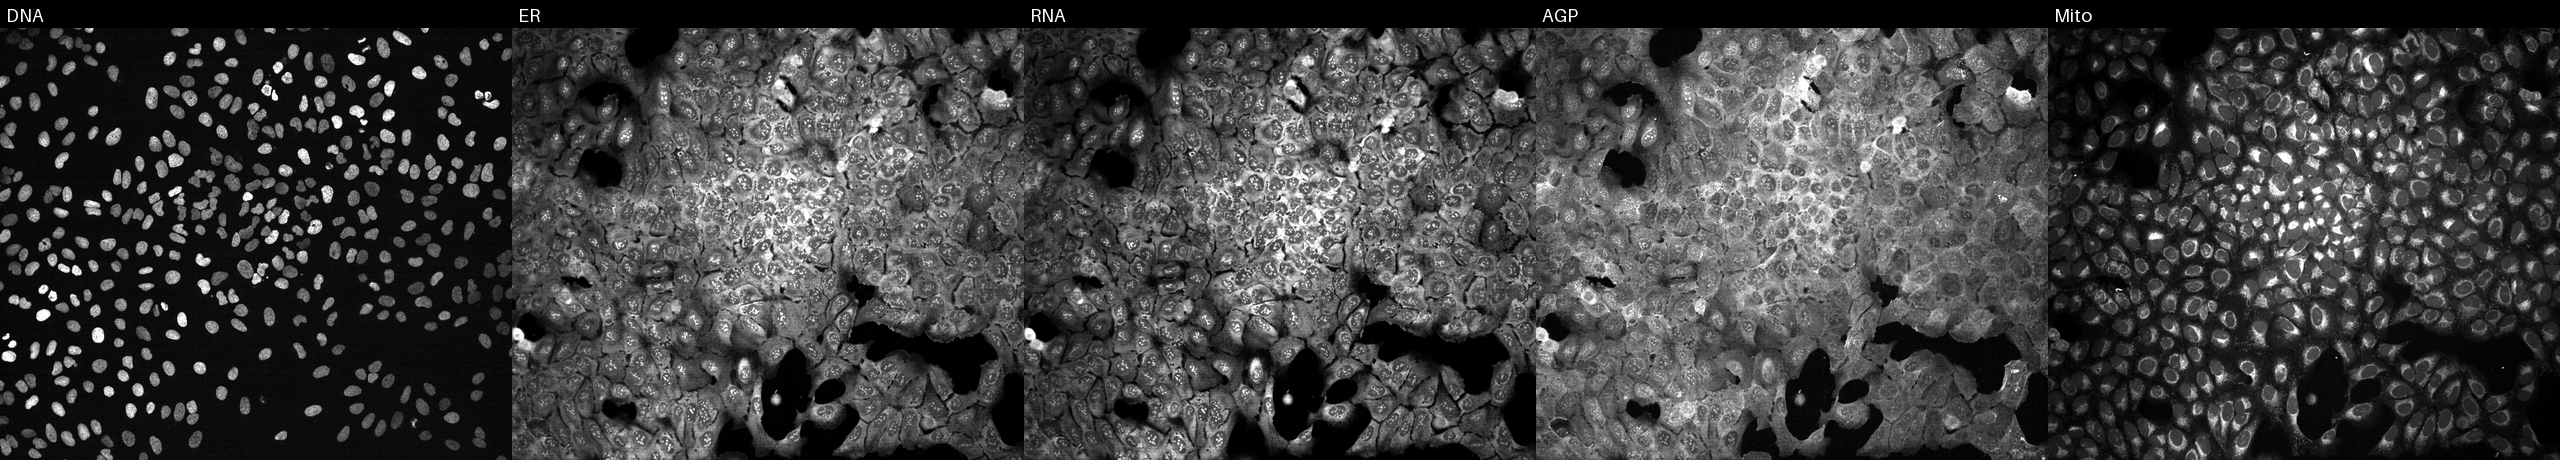
High-content fluorescence microscopy (Cell Painting). Cell line: U2OS. Perturbation: following CRISPR knockout of ATP2A3. Channels (left→right): DNA, ER, RNA, AGP, and Mito. Source 13, plate CP-CC9-R3-02, well L20.